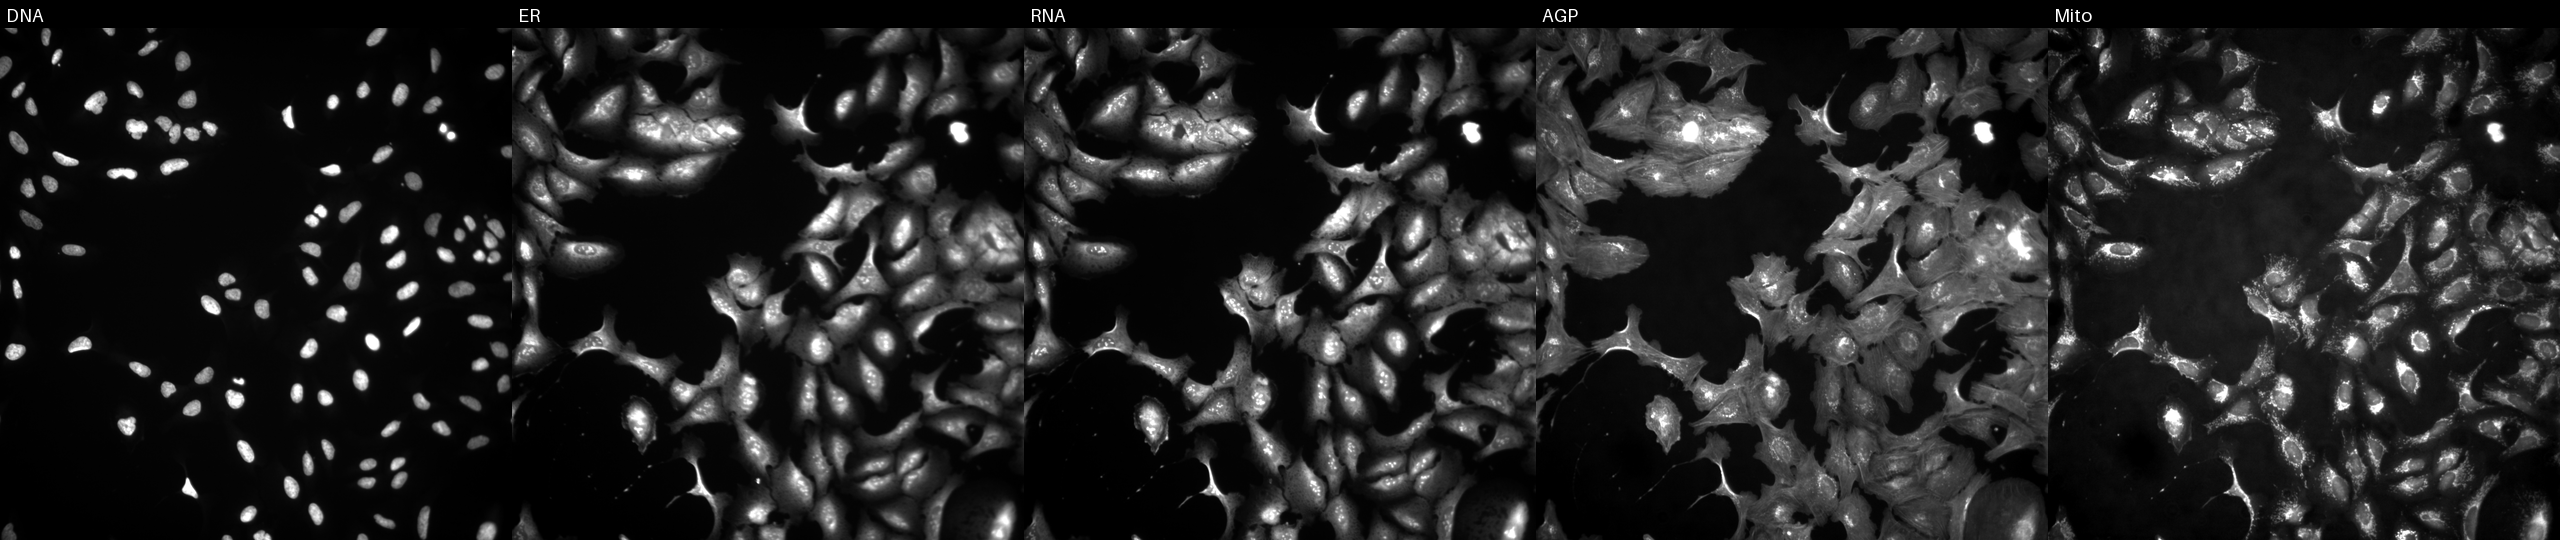
U2OS cells, Cell Painting assay, with BTLA overexpressed (ORF) (JUMP id JCP2022_909023). The five panels, left to right, show DNA, ER, RNA, AGP, and Mito. Each panel is percentile-stretched 16-bit fluorescence.